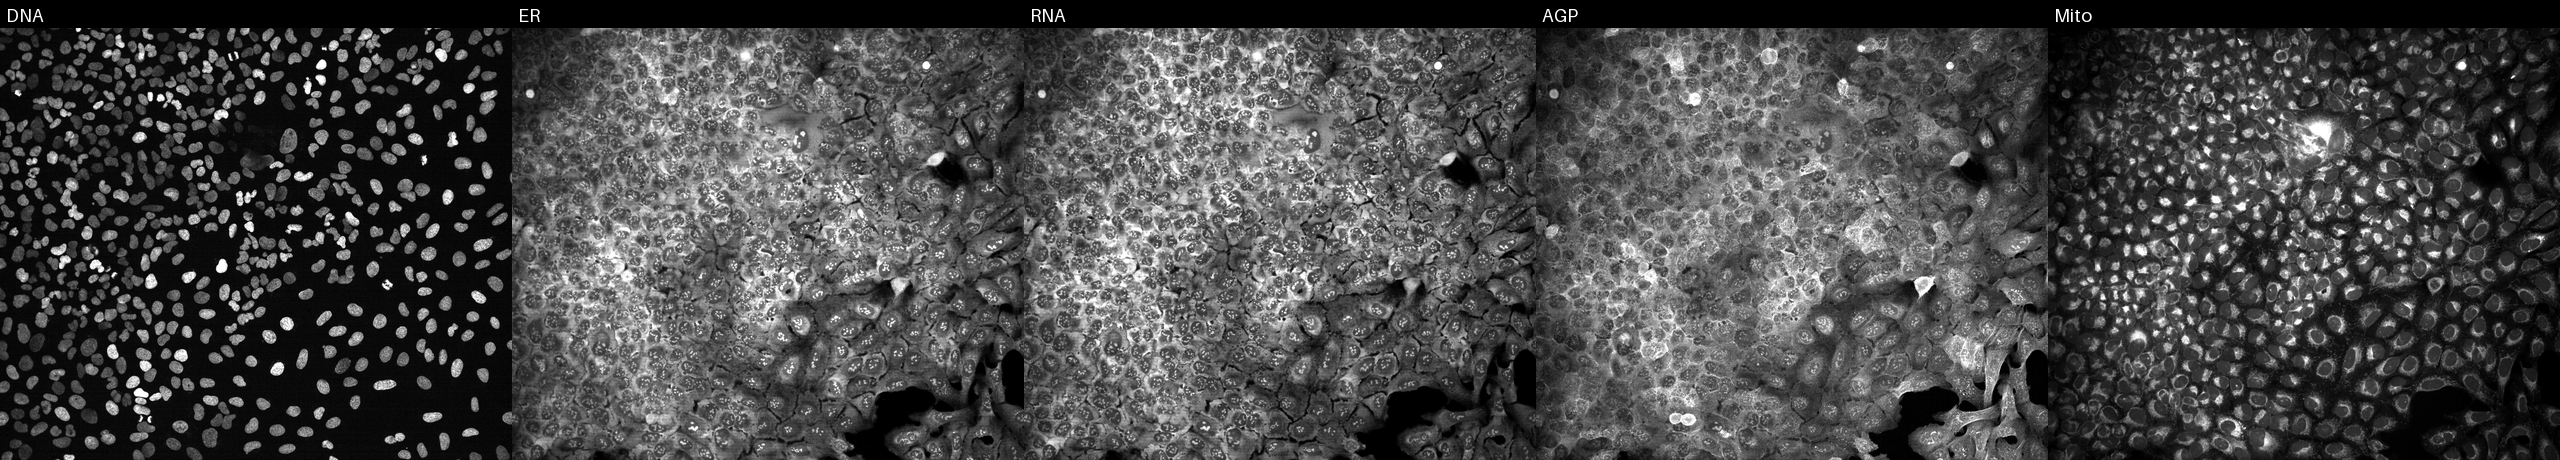
U2OS cells, Cell Painting assay, with a non-targeting CRISPR guide (negative control) (JUMP id JCP2022_800002). From left to right: DNA, ER, RNA, AGP, and Mito. Each panel is percentile-stretched 16-bit fluorescence. Source 13, plate CP-CC9-R4-03, well O23.